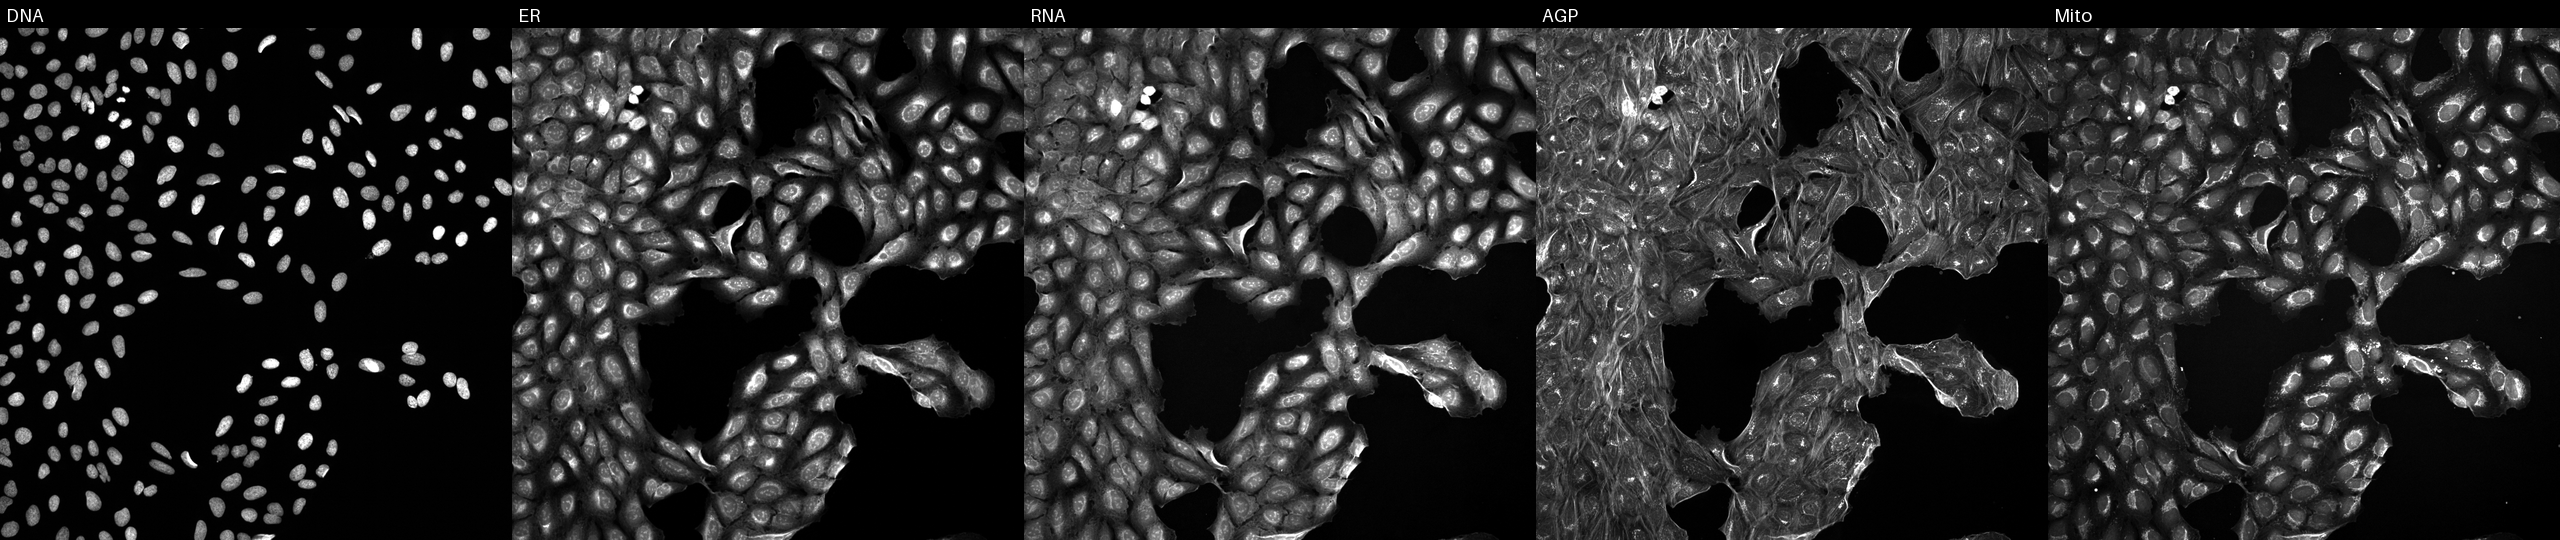
Five-channel Cell Painting image of U2OS cells exposed to DMSO alone as a negative control. Panels show, left to right, DNA (nuclei); ER (endoplasmic reticulum); RNA (nucleoli and cytoplasmic RNA); AGP (actin cytoskeleton, Golgi, and plasma membrane); Mito (mitochondria).